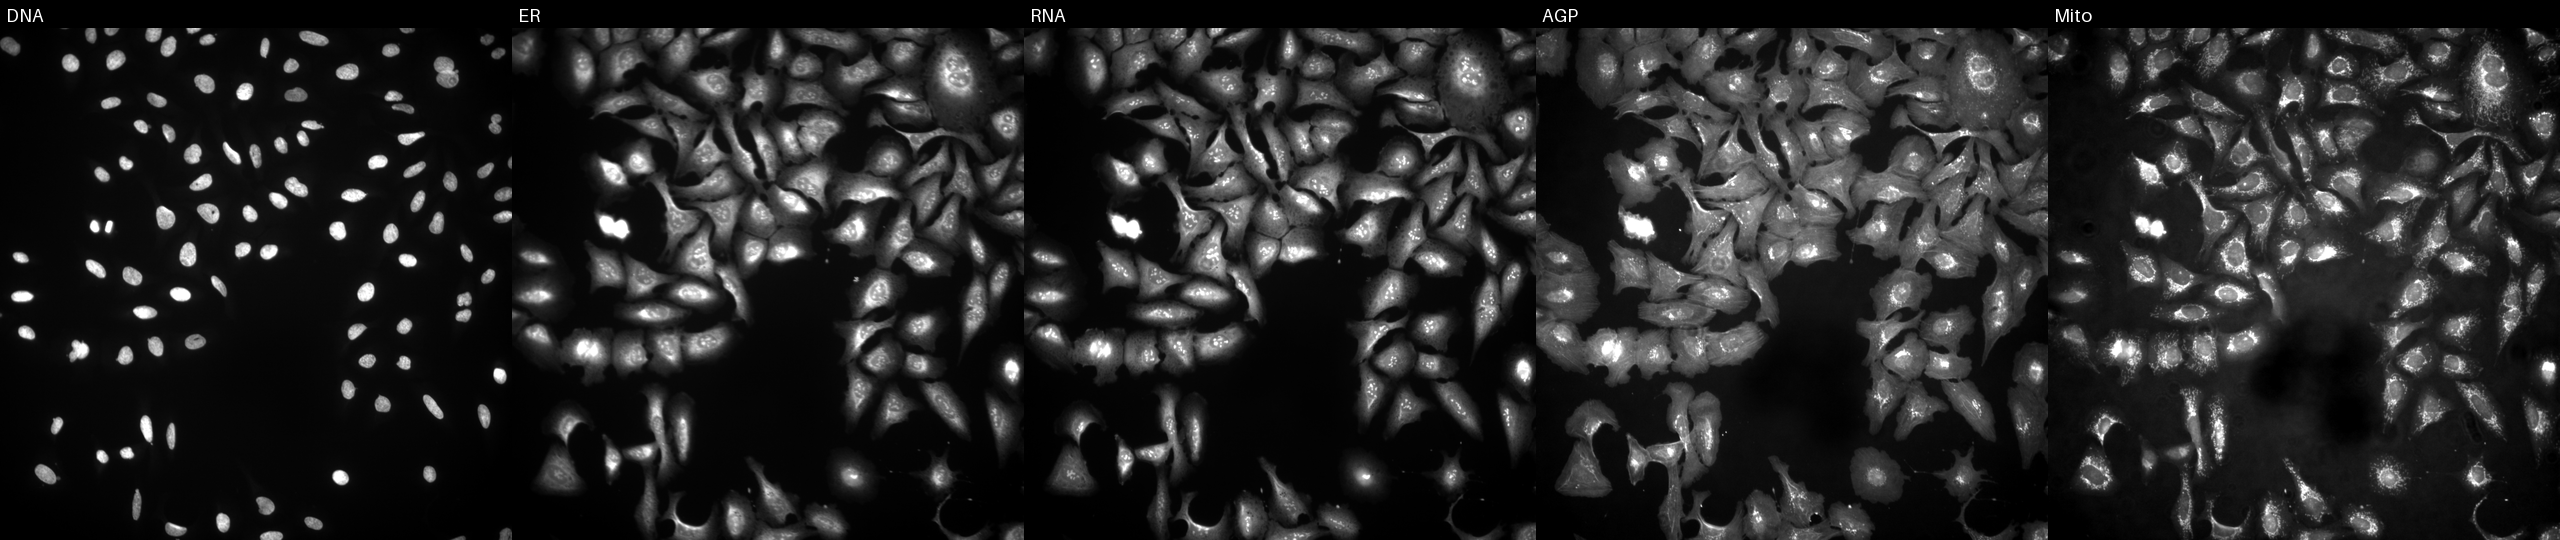
JUMP Cell Painting — ORF plate. U2OS cells overexpressing CPA3 via ORF transduction (JUMP id JCP2022_905634). Channels (left→right): DNA (nuclei); ER (endoplasmic reticulum); RNA (nucleoli and cytoplasmic RNA); AGP (actin cytoskeleton, Golgi, and plasma membrane); Mito (mitochondria). Source 4, plate BR00124790, well H03.